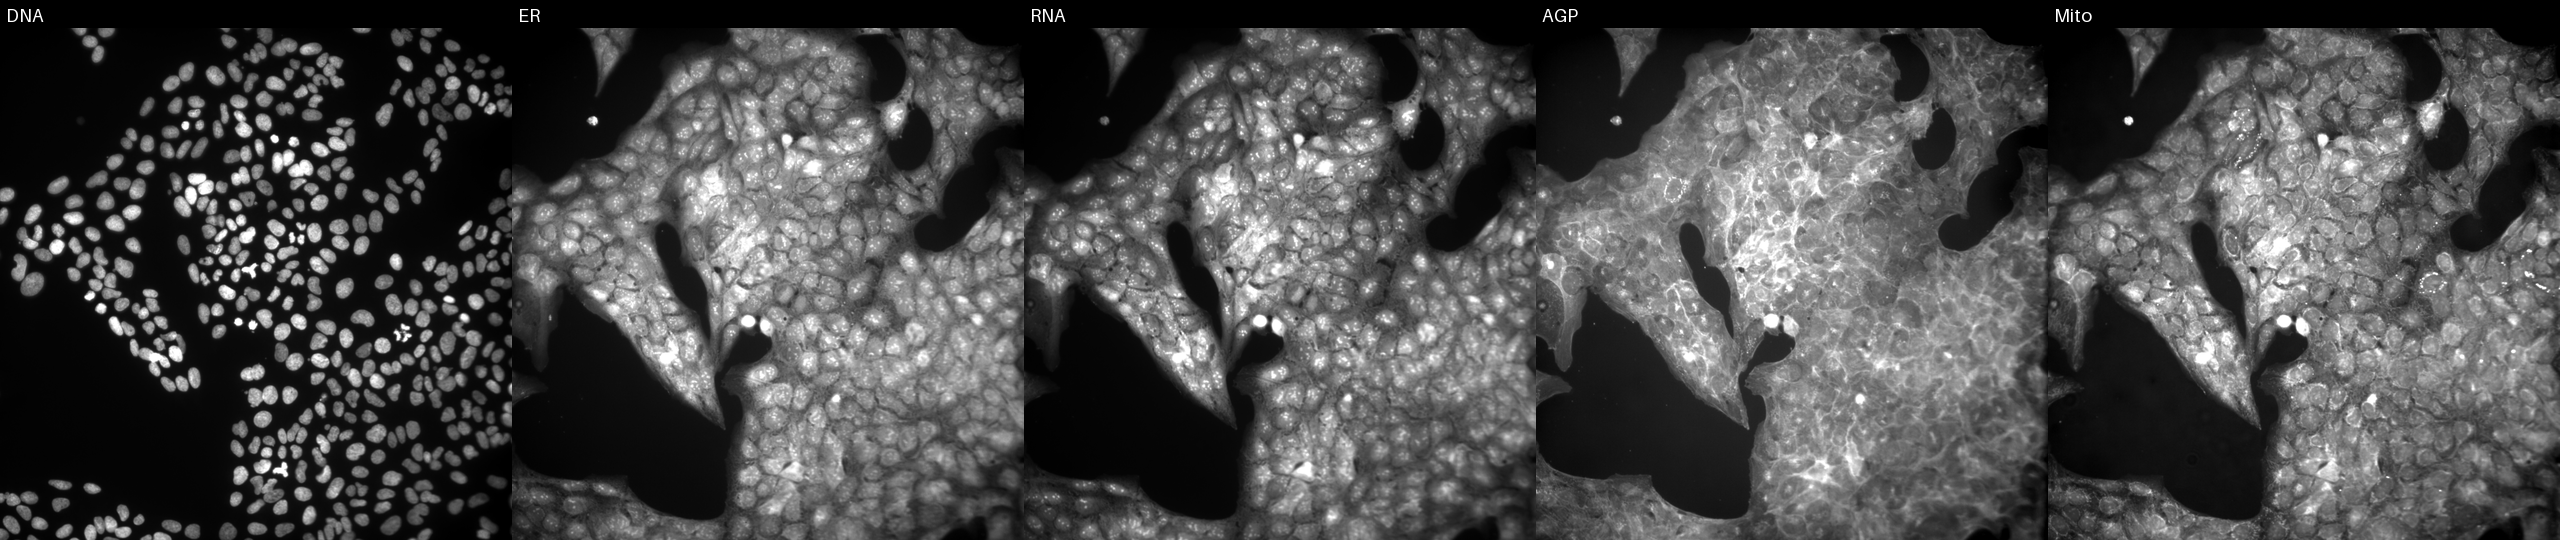
Five-channel Cell Painting image of U2OS cells perturbed with a small-molecule compound. The five panels, left to right, show DNA (nuclei); ER (endoplasmic reticulum); RNA (nucleoli and cytoplasmic RNA); AGP (actin cytoskeleton, Golgi, and plasma membrane); Mito (mitochondria). Source 9, plate GR00003382, well AC48.